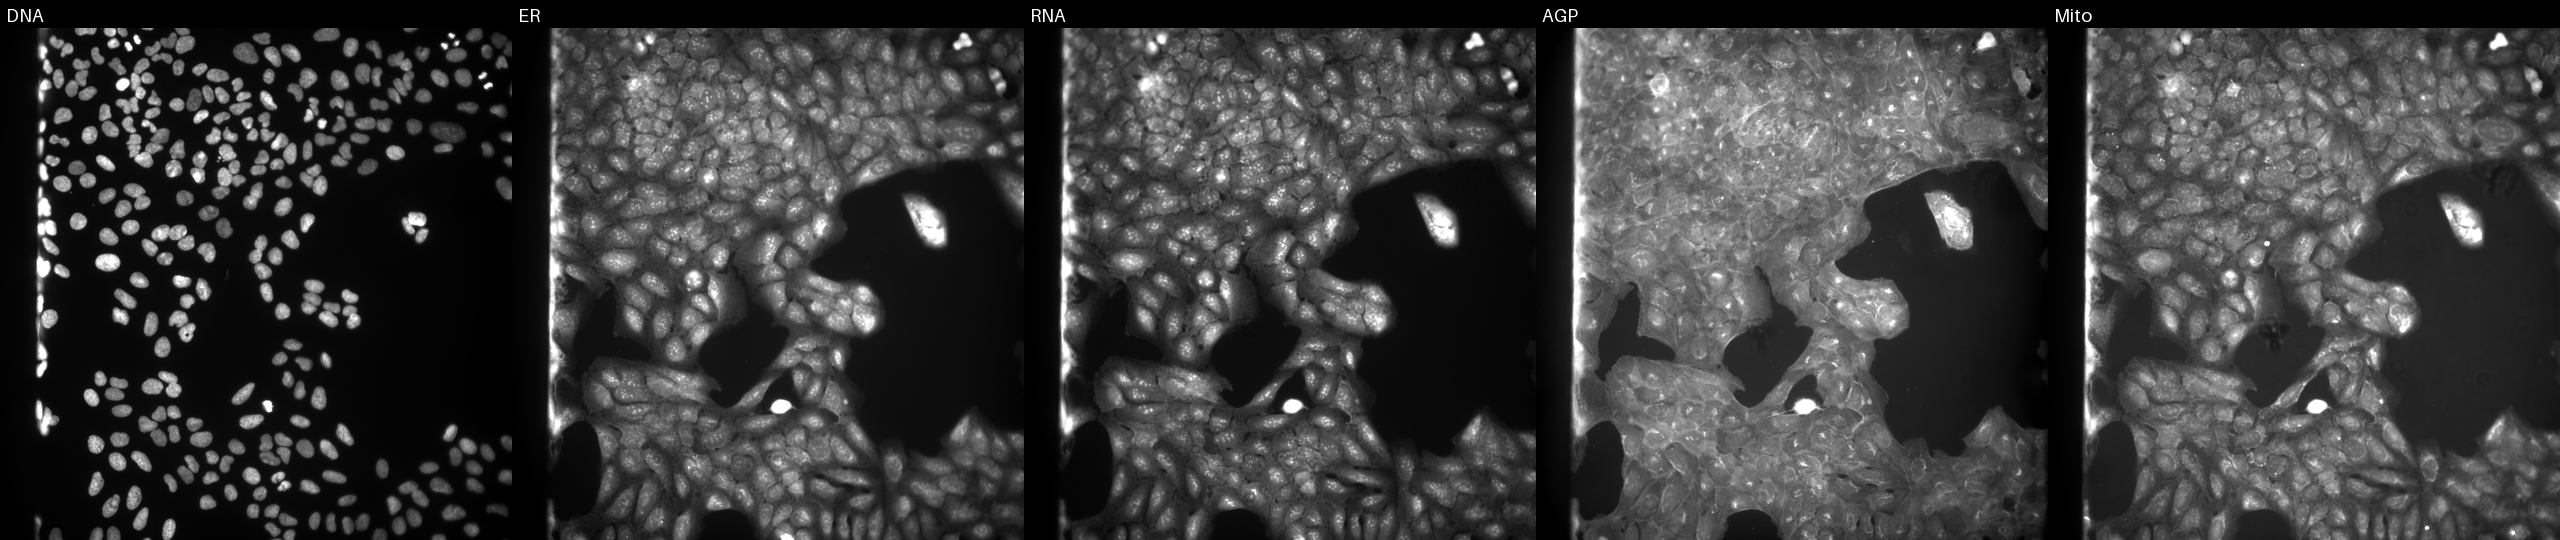
U2OS cells, Cell Painting assay, exposed to a small-molecule compound [SMILES: COc1cccc(C2=NN(C(=O)c3ccc(C)o3)C(O)(C(F)(F)F)C2)c1] (JUMP id JCP2022_022319). Panels show, left to right, DNA, ER, RNA, AGP, and Mito. Each panel is percentile-stretched 16-bit fluorescence. Source 9, plate GR00003382, well E04.